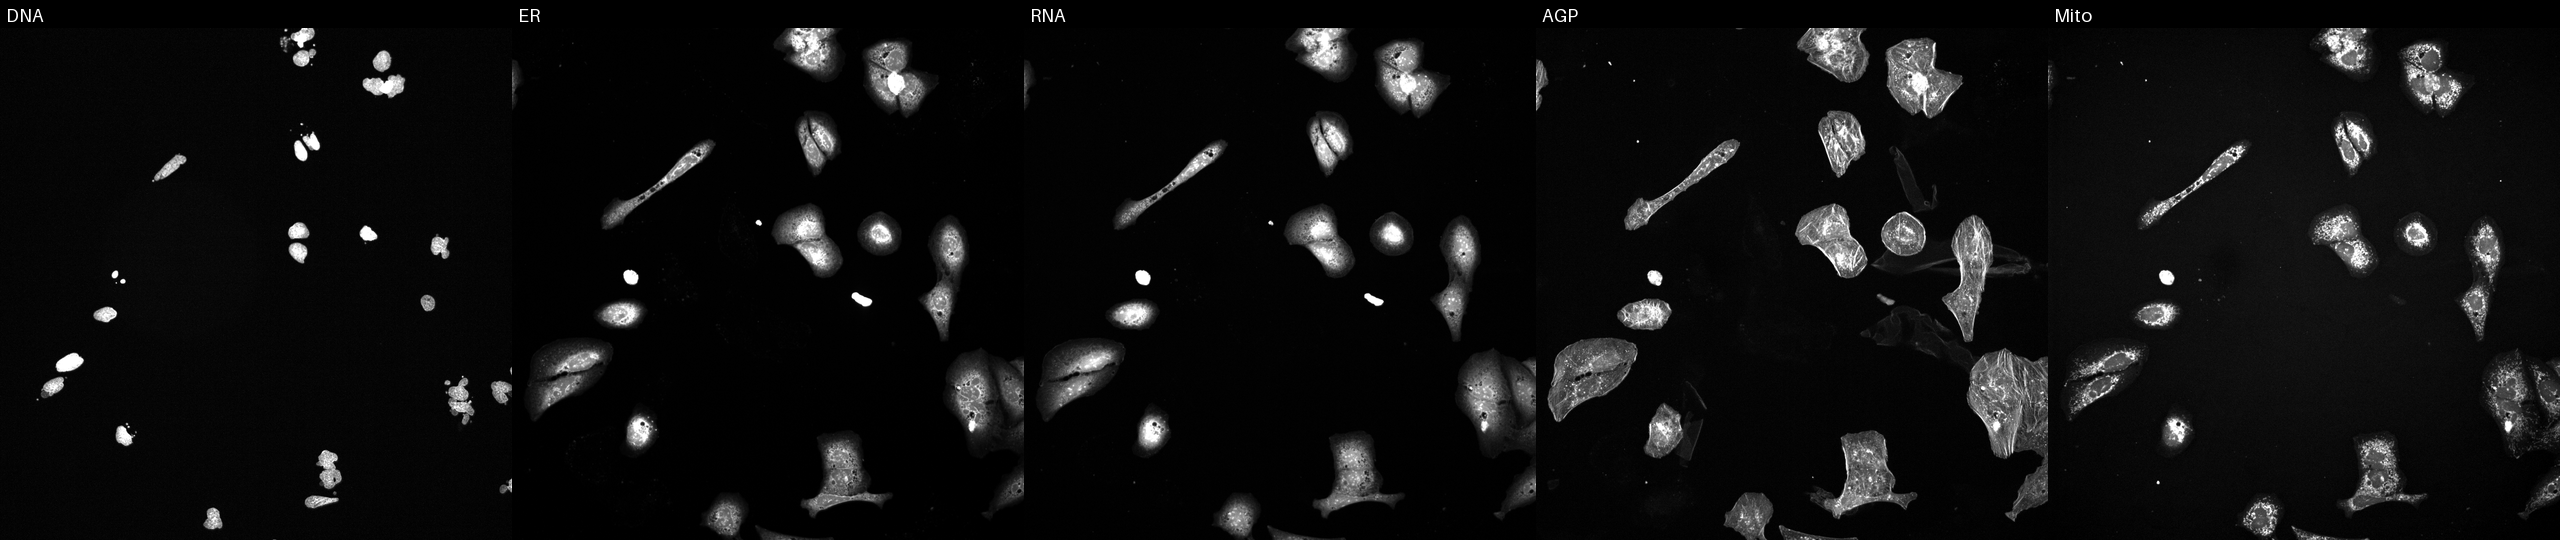
From left to right: DNA (nuclei); ER (endoplasmic reticulum); RNA (nucleoli and cytoplasmic RNA); AGP (actin cytoskeleton, Golgi, and plasma membrane); Mito (mitochondria). U2OS osteosarcoma cells treated with a small-molecule compound (InChIKey QTBWCSQGBMPECM-UHFFFAOYSA-N). Cell Painting assay, JUMP-CP dataset.